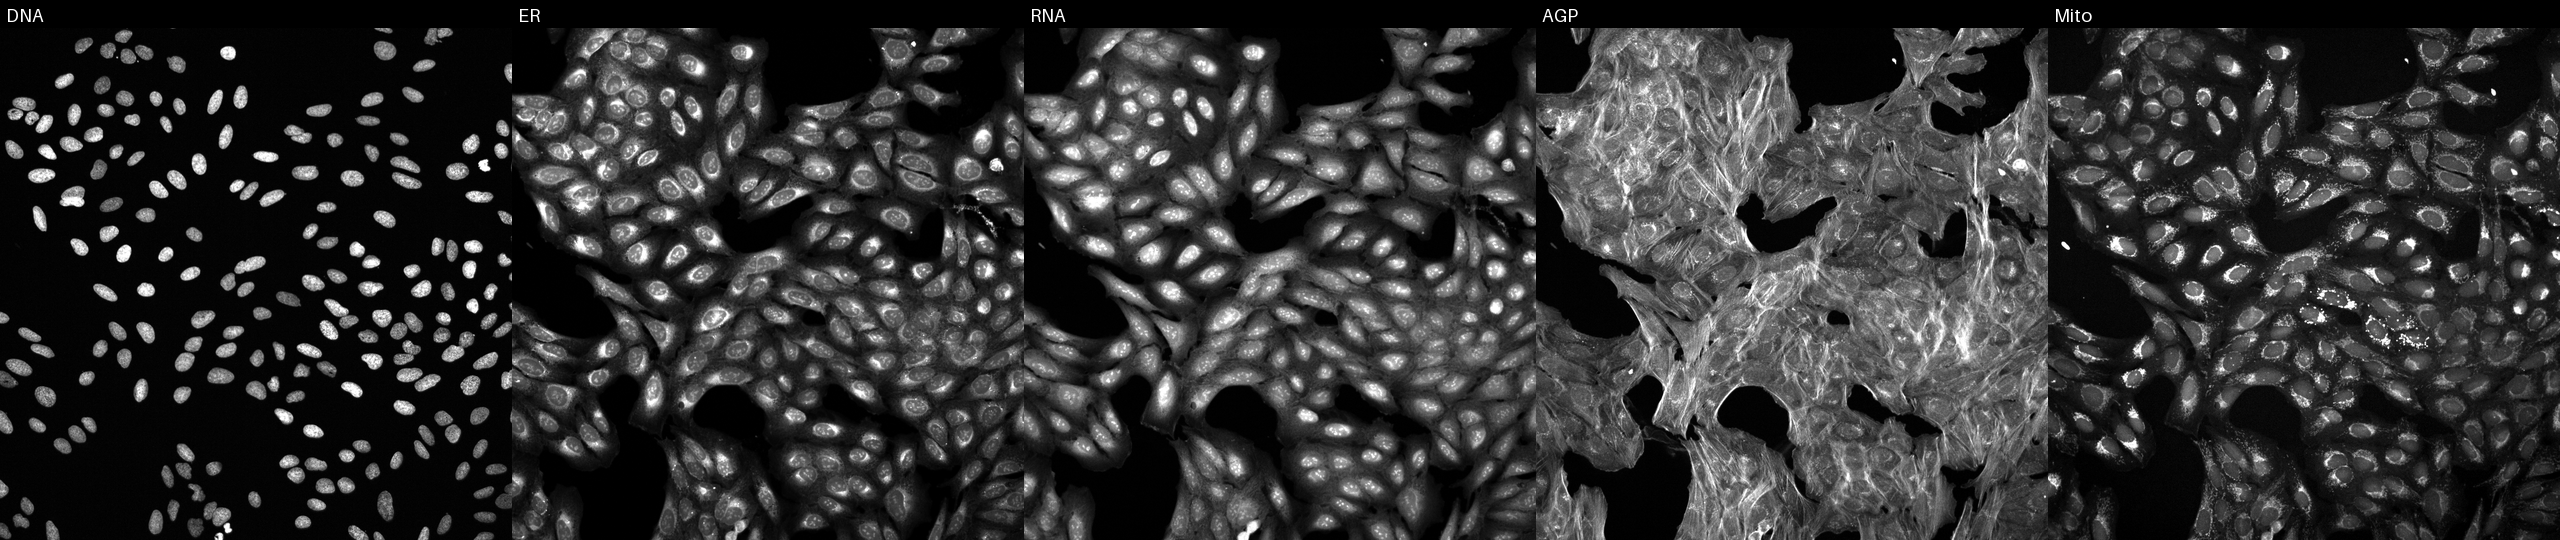
This image strip shows the five Cell Painting channels for a single field of U2OS cells perturbed with a small-molecule compound (InChIKey ALOBUEHUHMBRLE-UHFFFAOYSA-N). Panels show, left to right, DNA (nuclei); ER (endoplasmic reticulum); RNA (nucleoli and cytoplasmic RNA); AGP (actin cytoskeleton, Golgi, and plasma membrane); Mito (mitochondria).